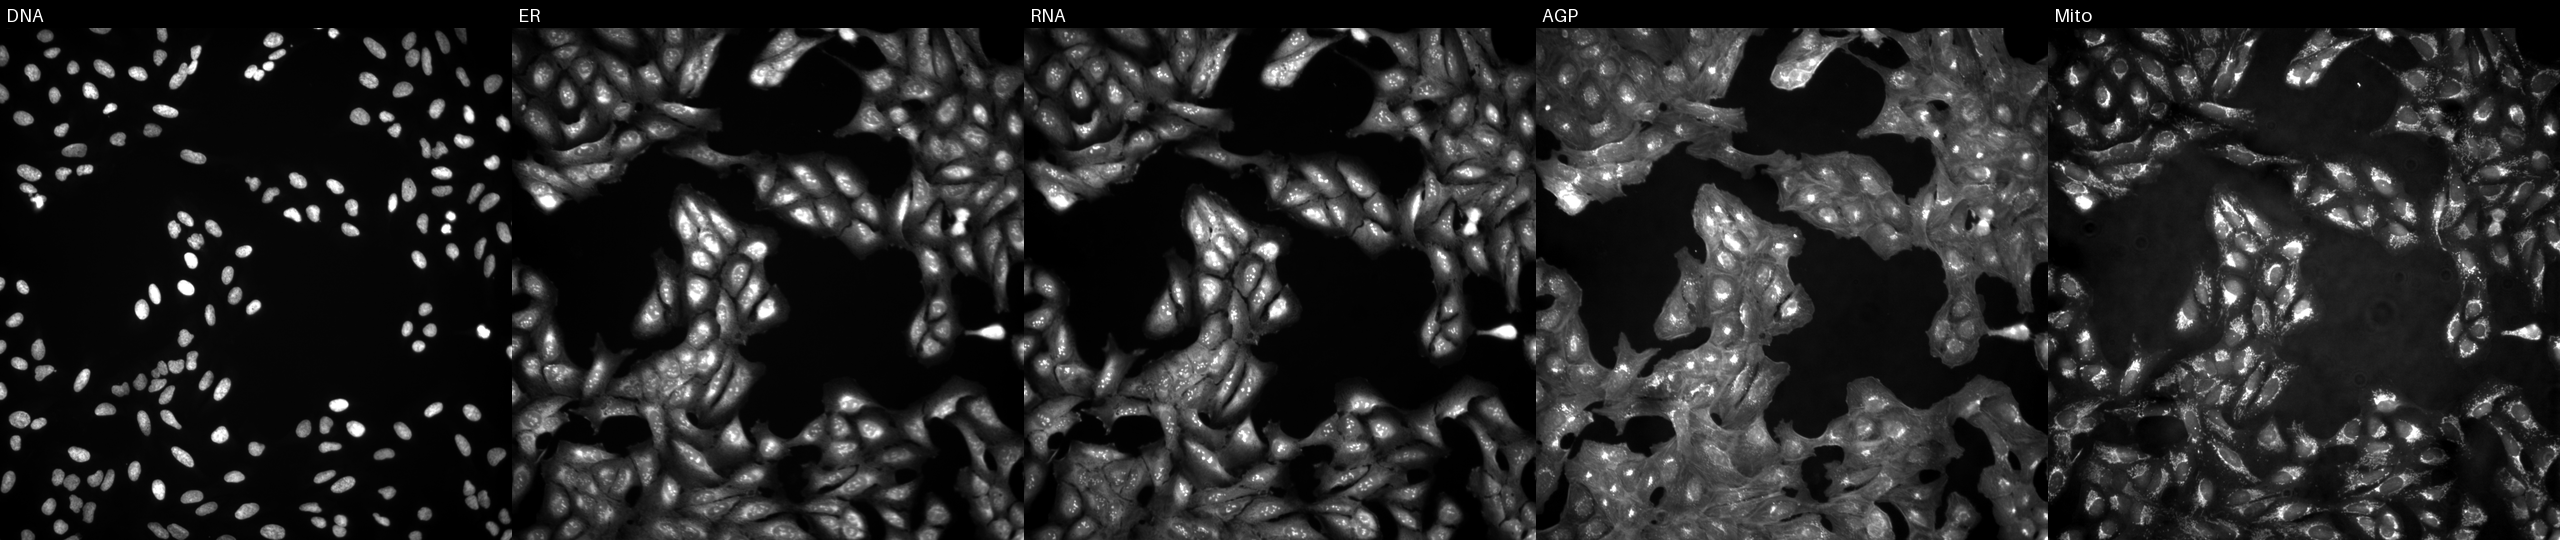
The five panels, left to right, show DNA, ER, RNA, AGP, and Mito. U2OS osteosarcoma cells untreated (empty-well control). Cell Painting assay, JUMP-CP dataset.